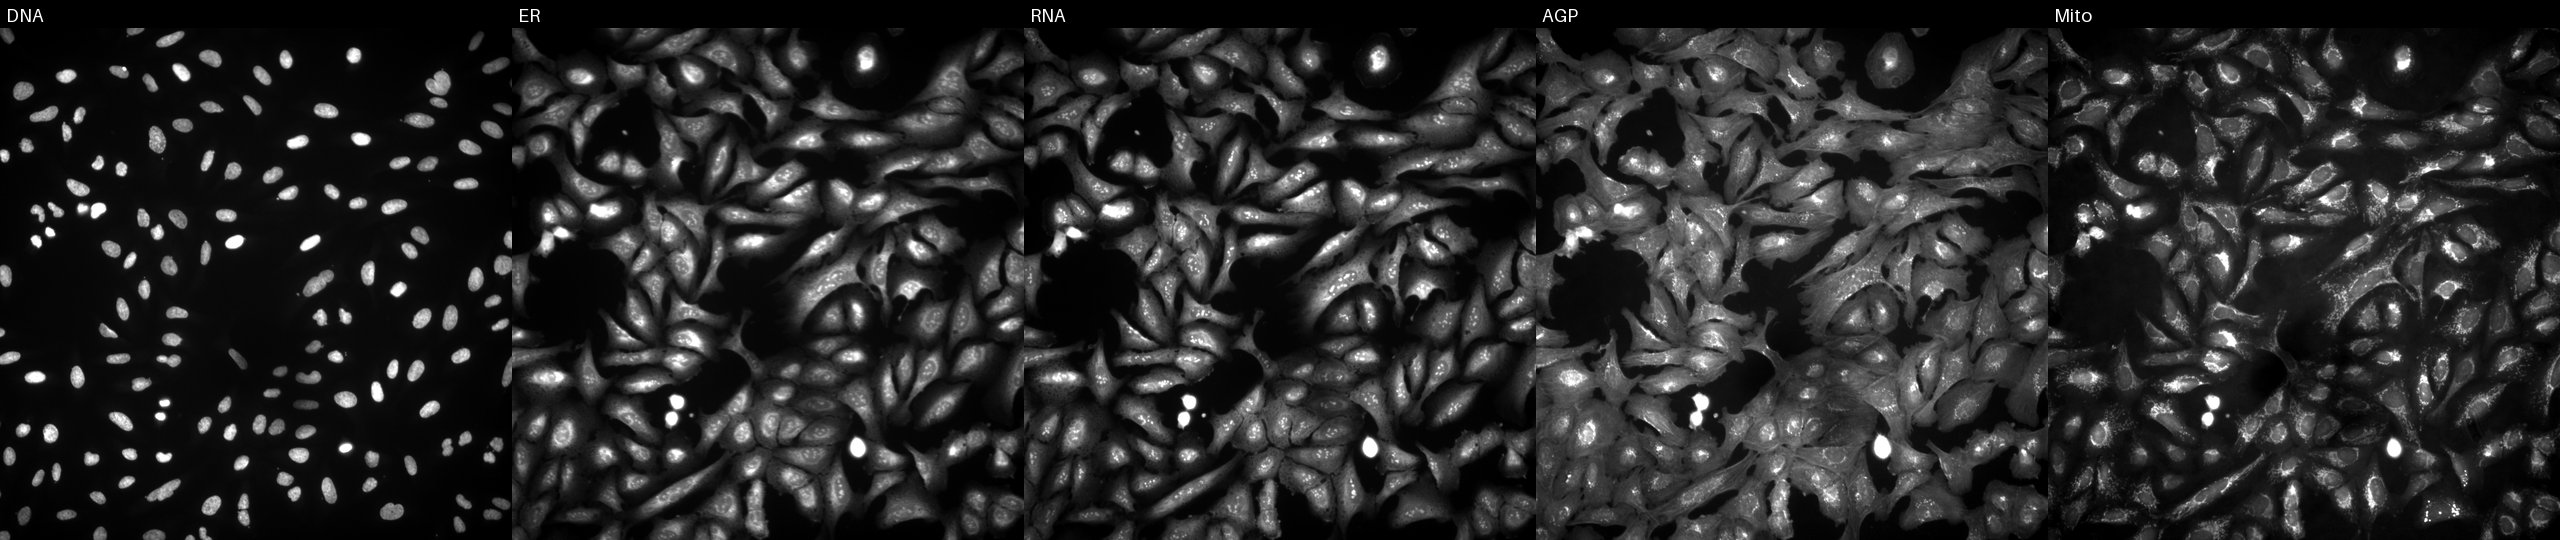
Five-channel Cell Painting image of U2OS cells overexpressing ASIC4 via ORF transduction. Panels show, left to right, DNA (nuclei); ER (endoplasmic reticulum); RNA (nucleoli and cytoplasmic RNA); AGP (actin cytoskeleton, Golgi, and plasma membrane); Mito (mitochondria).